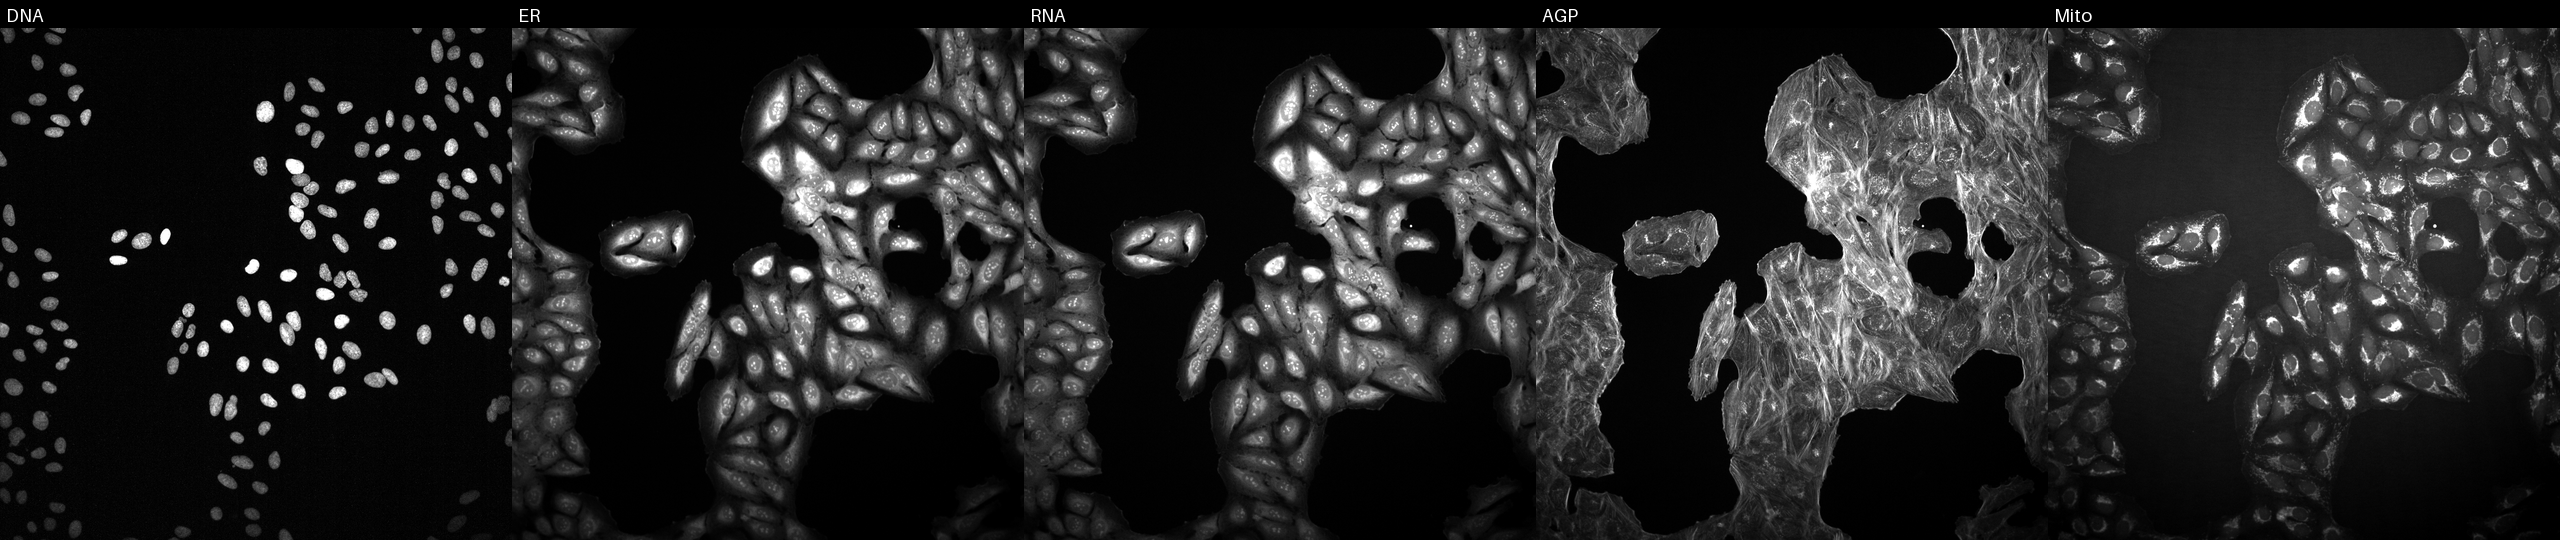
High-content fluorescence microscopy (Cell Painting). Cell line: U2OS. Perturbation: treated with a small-molecule compound (JUMP id JCP2022_027702). Panels show, left to right, Hoechst 33342, concanavalin A, SYTO 14, phalloidin and WGA, MitoTracker. Source 2, plate 1053601763, well A18.